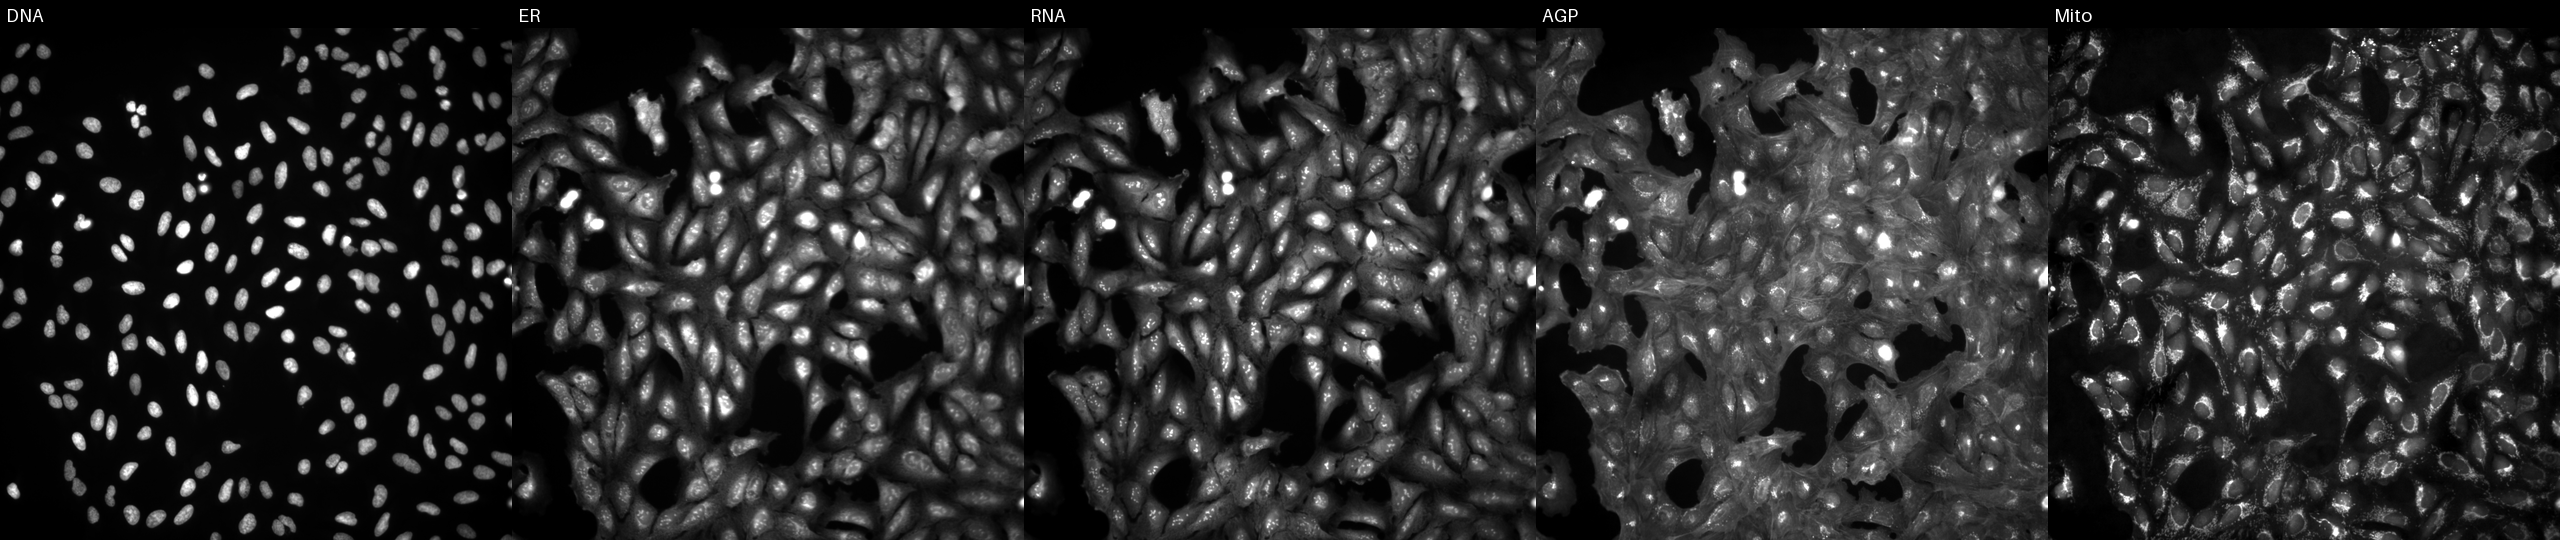
High-content fluorescence microscopy (Cell Painting). Cell line: U2OS. Perturbation: in an empty control well (no perturbation). The five panels, left to right, show Hoechst 33342, concanavalin A, SYTO 14, phalloidin and WGA, MitoTracker.